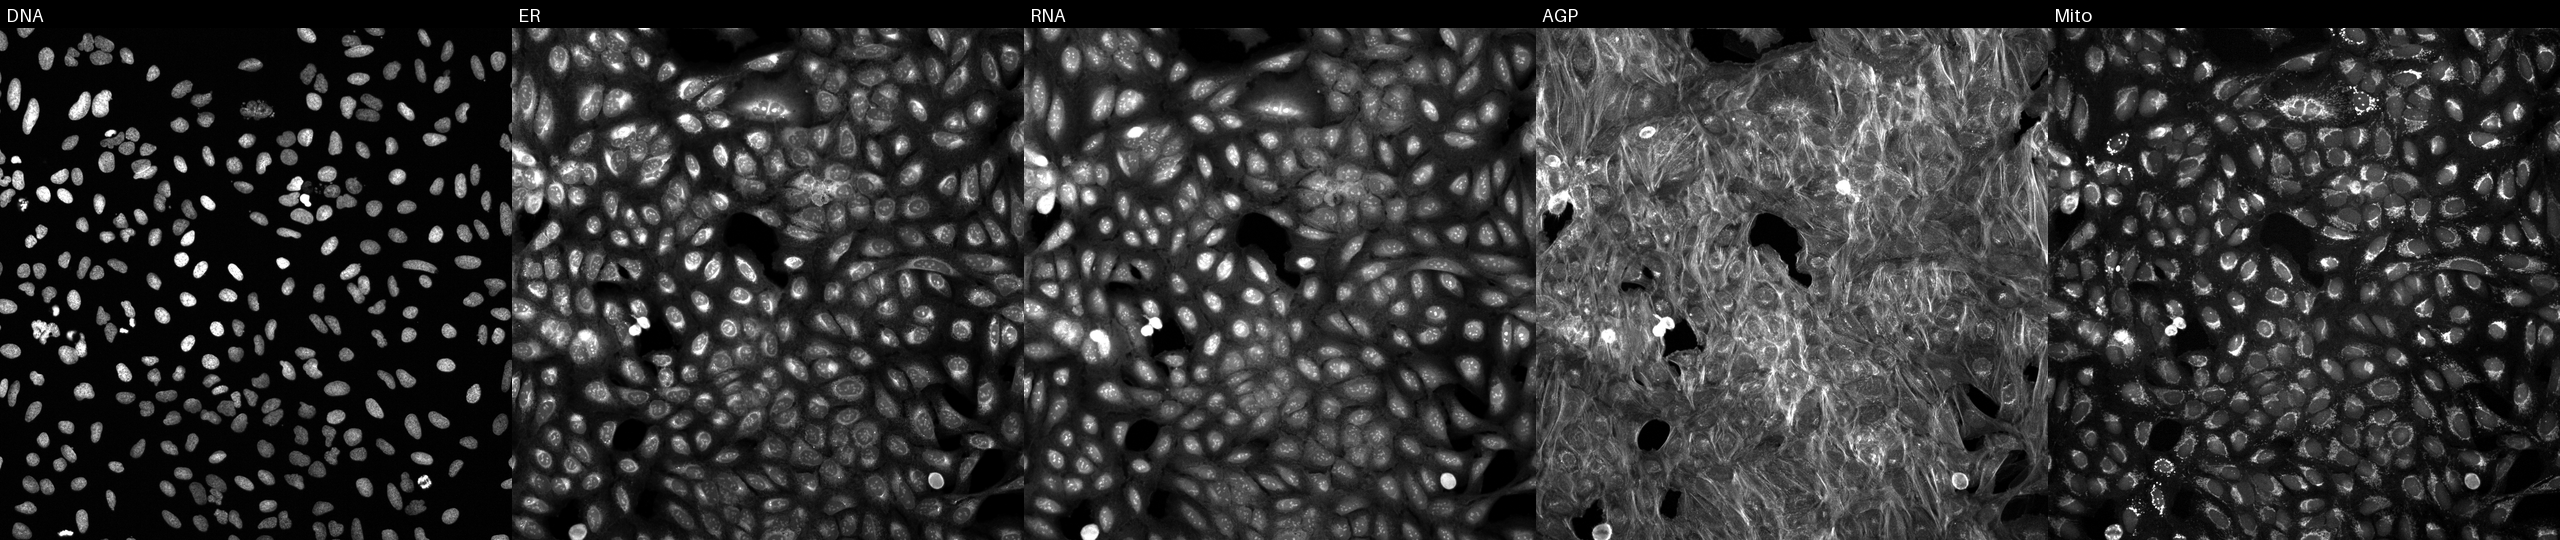
High-content fluorescence microscopy (Cell Painting). Cell line: U2OS. Perturbation: perturbed with a small-molecule compound (InChIKey SWKZZAGPQSYOTP-UHFFFAOYSA-N) (JUMP id JCP2022_086042). From left to right: Hoechst 33342, concanavalin A, SYTO 14, phalloidin and WGA, MitoTracker.